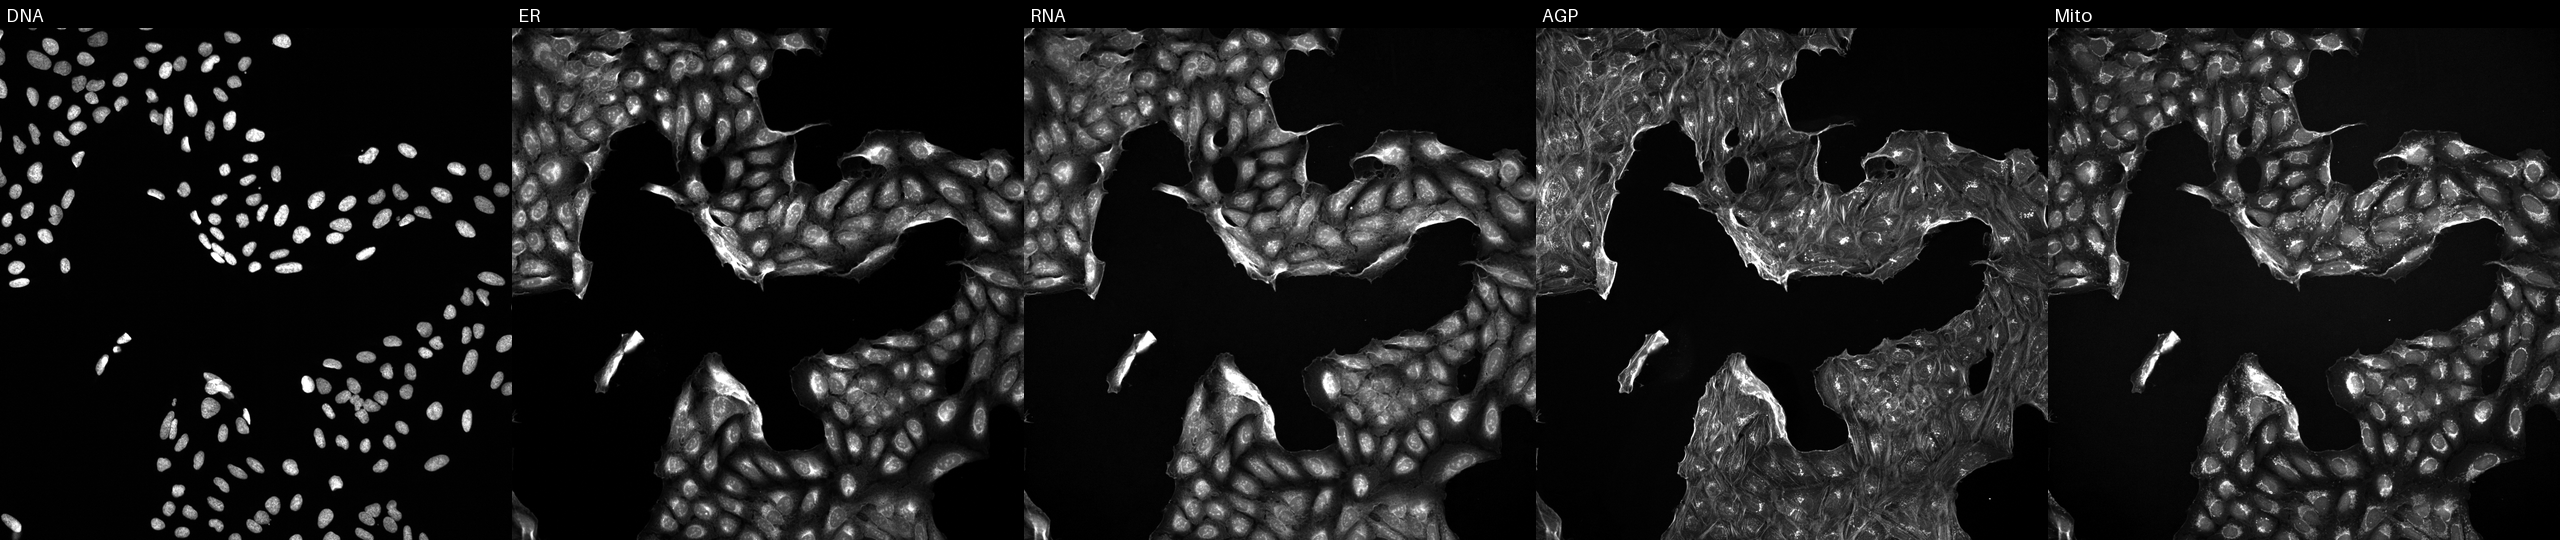
Five-channel Cell Painting image of U2OS cells exposed to a small-molecule compound (InChIKey LPEPZBJOKDYZAD-UHFFFAOYSA-N) [SMILES: O=C(O)c1ccccc1Nc1cccc(C(F)(F)F)c1]. Panels show, left to right, DNA (nuclei); ER (endoplasmic reticulum); RNA (nucleoli and cytoplasmic RNA); AGP (actin cytoskeleton, Golgi, and plasma membrane); Mito (mitochondria).